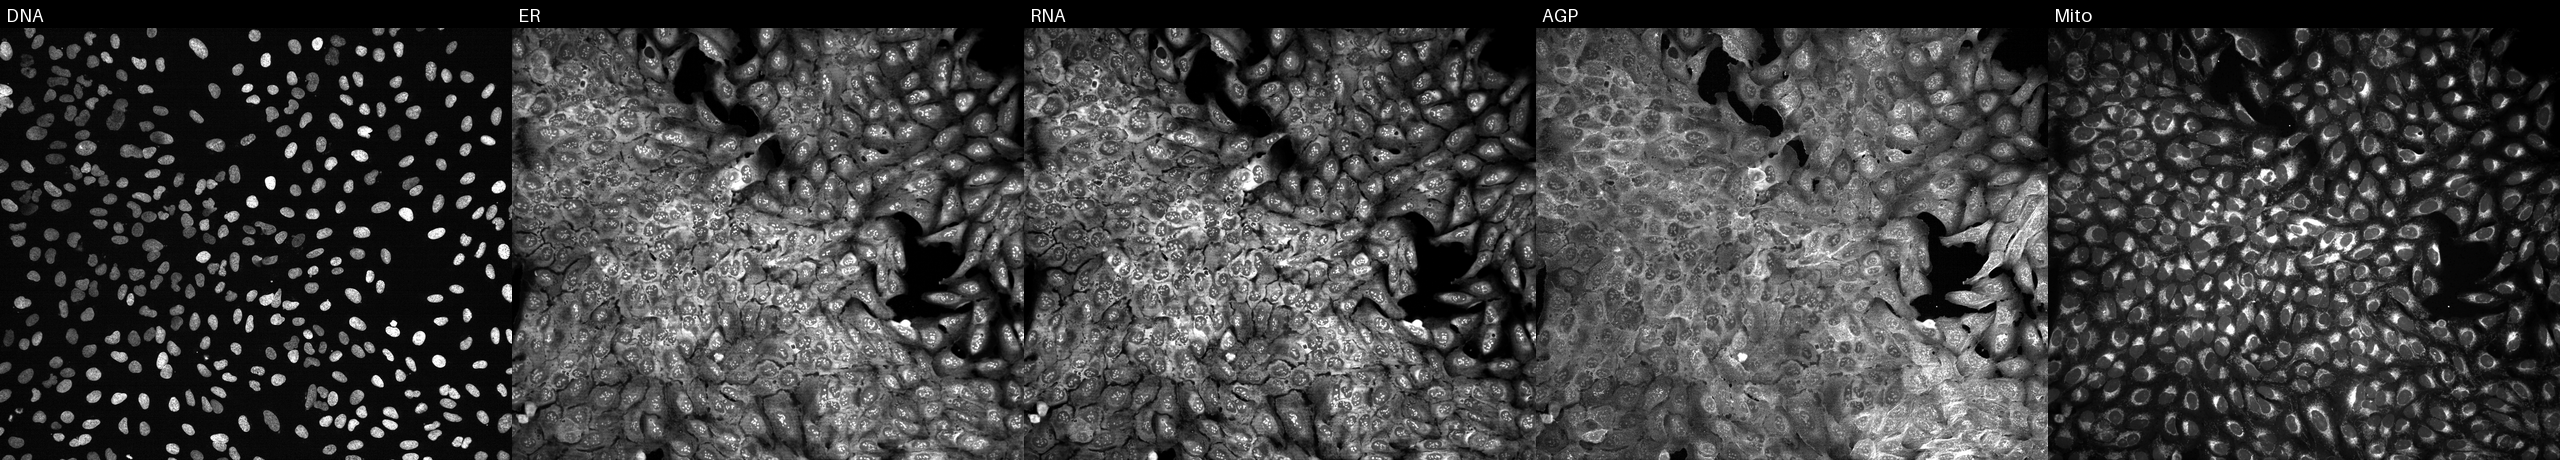
Five-channel Cell Painting image of U2OS cells following CRISPR knockout of RDH11 (JUMP id JCP2022_805885). From left to right: DNA, ER, RNA, AGP, and Mito. Source 13, plate CP-CC9-R3-02, well G06.